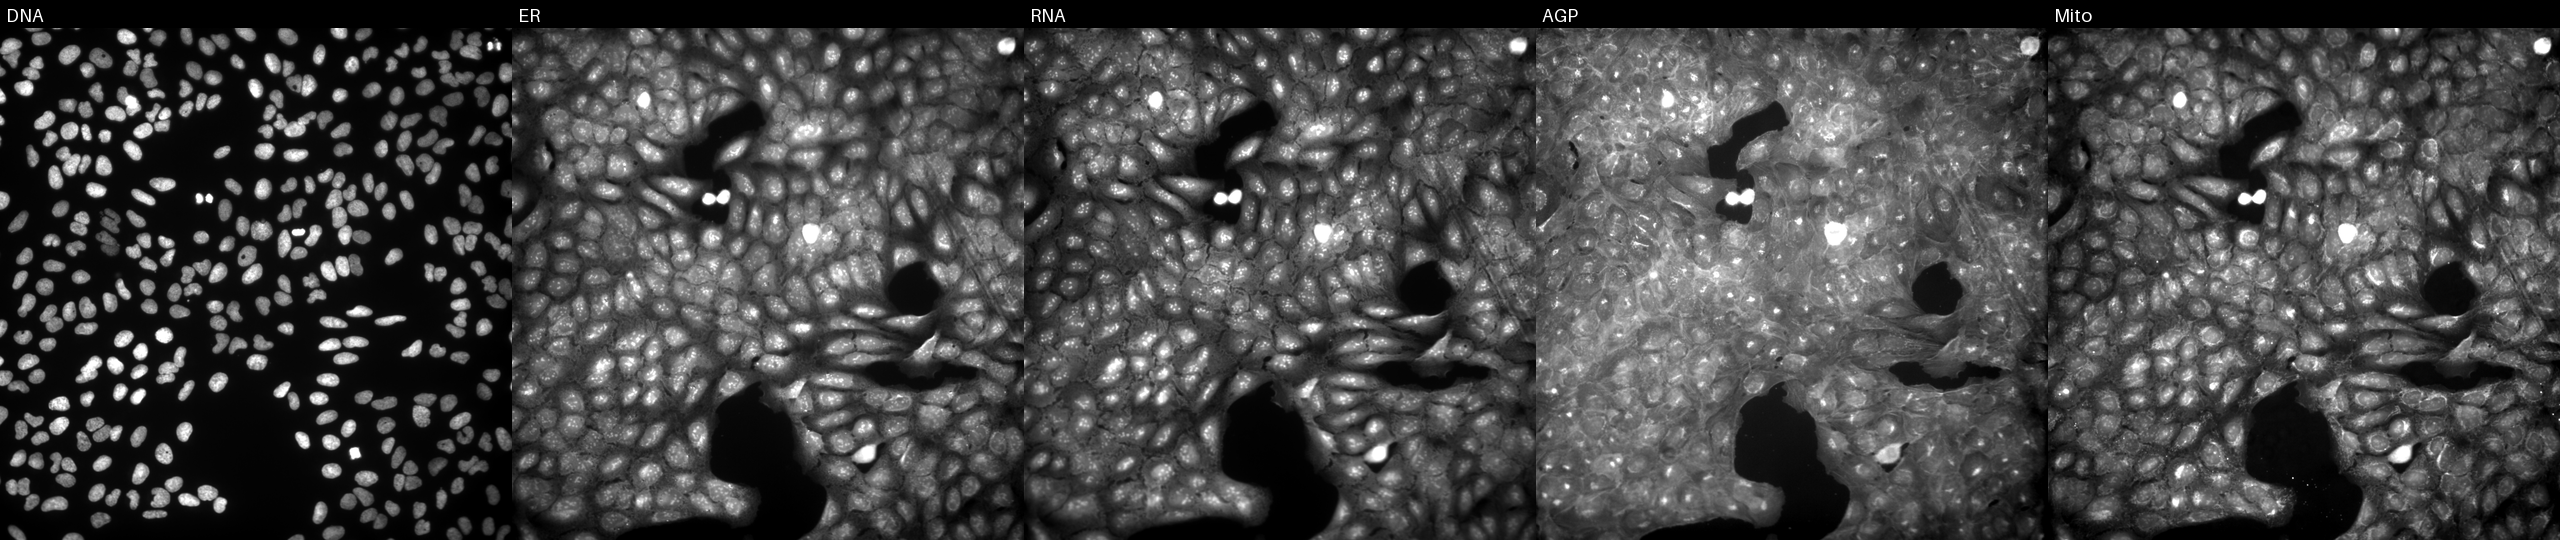
High-content fluorescence microscopy (Cell Painting). Cell line: U2OS. Perturbation: perturbed with a small-molecule compound [SMILES: C=CCN(CC=C)C(=O)c1ccccc1NC(=O)c1ccccc1C] (JUMP id JCP2022_105890). Channels (left→right): DNA (nuclei); ER (endoplasmic reticulum); RNA (nucleoli and cytoplasmic RNA); AGP (actin cytoskeleton, Golgi, and plasma membrane); Mito (mitochondria).